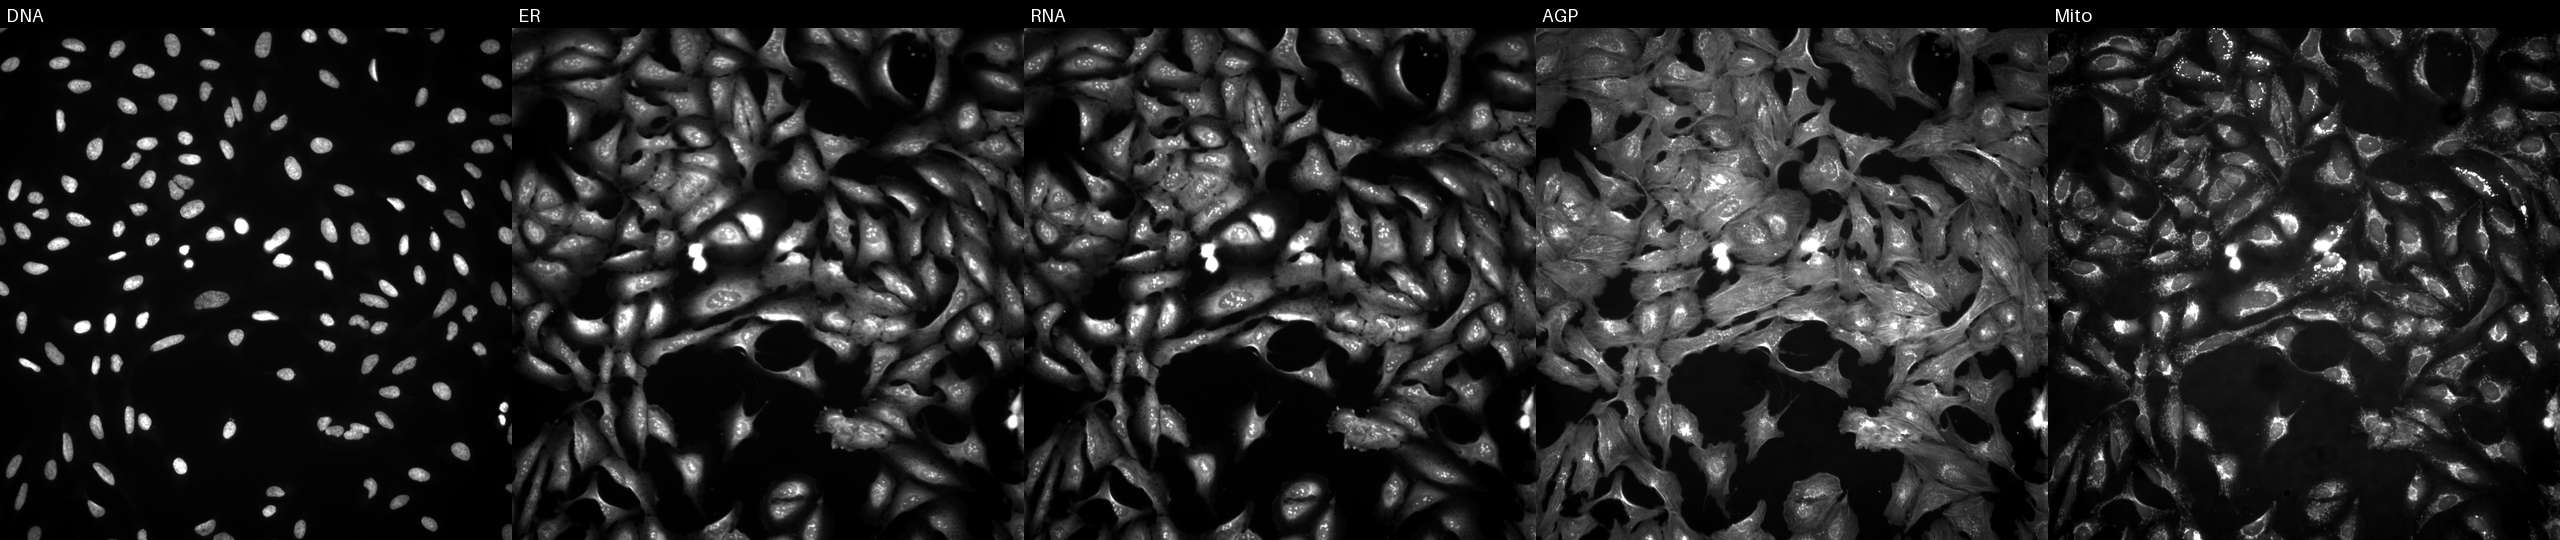
Panels show, left to right, Hoechst 33342, concanavalin A, SYTO 14, phalloidin and WGA, MitoTracker. U2OS osteosarcoma cells overexpressing C1QA via ORF transduction (JUMP id JCP2022_905525). Cell Painting assay, JUMP-CP dataset. Source 4, plate BR00124784, well H10.